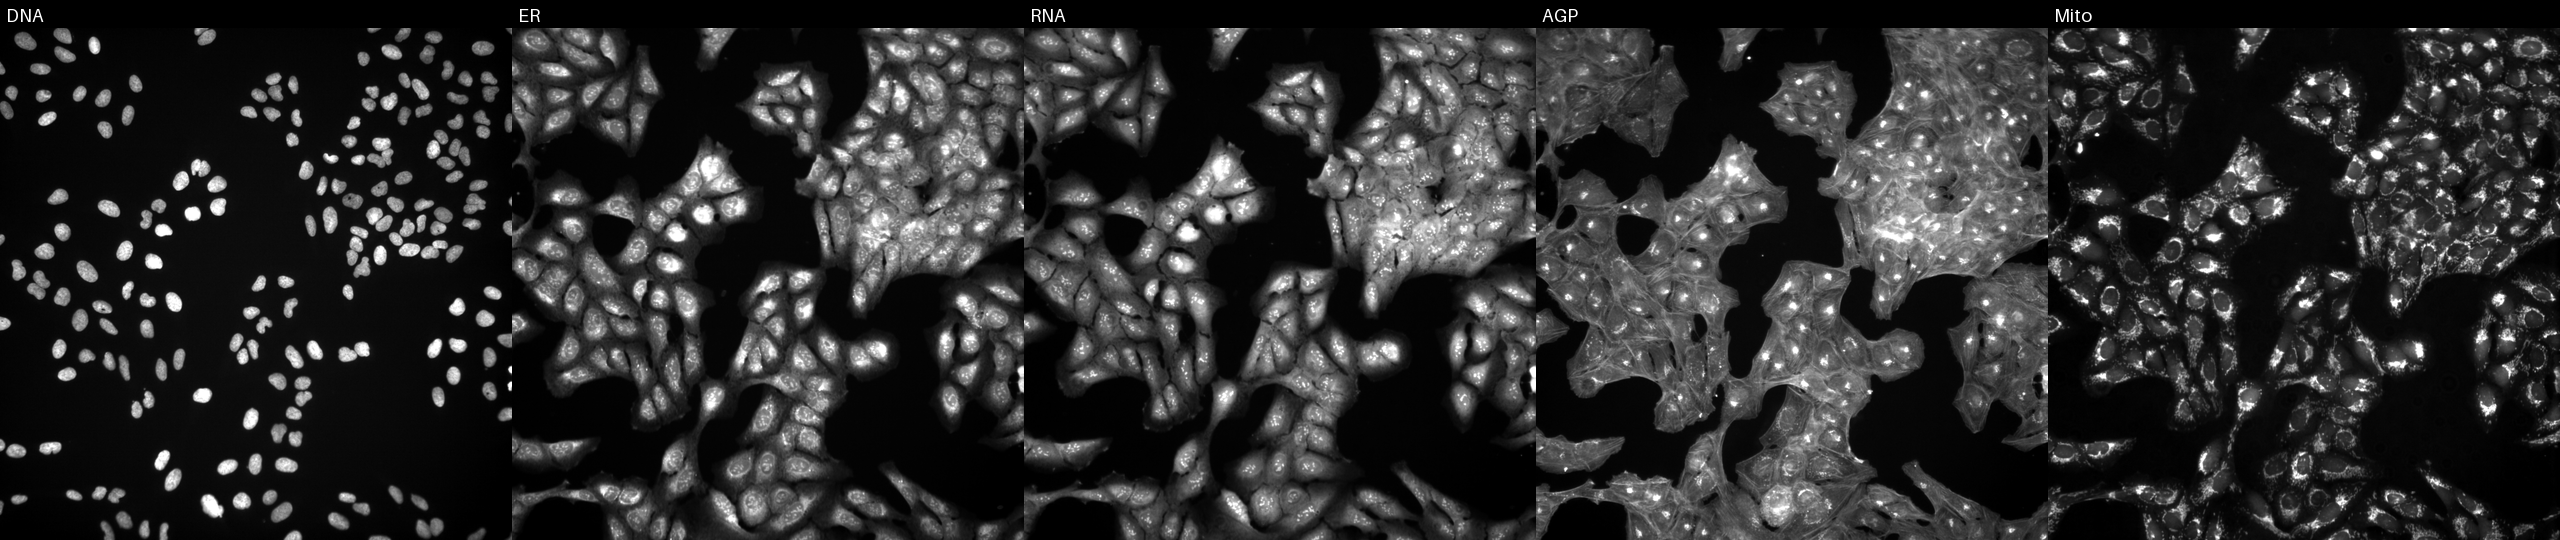
High-content fluorescence microscopy (Cell Painting). Cell line: U2OS. Perturbation: treated with DMSO vehicle only (negative control). The five panels, left to right, show Hoechst 33342, concanavalin A, SYTO 14, phalloidin and WGA, MitoTracker.